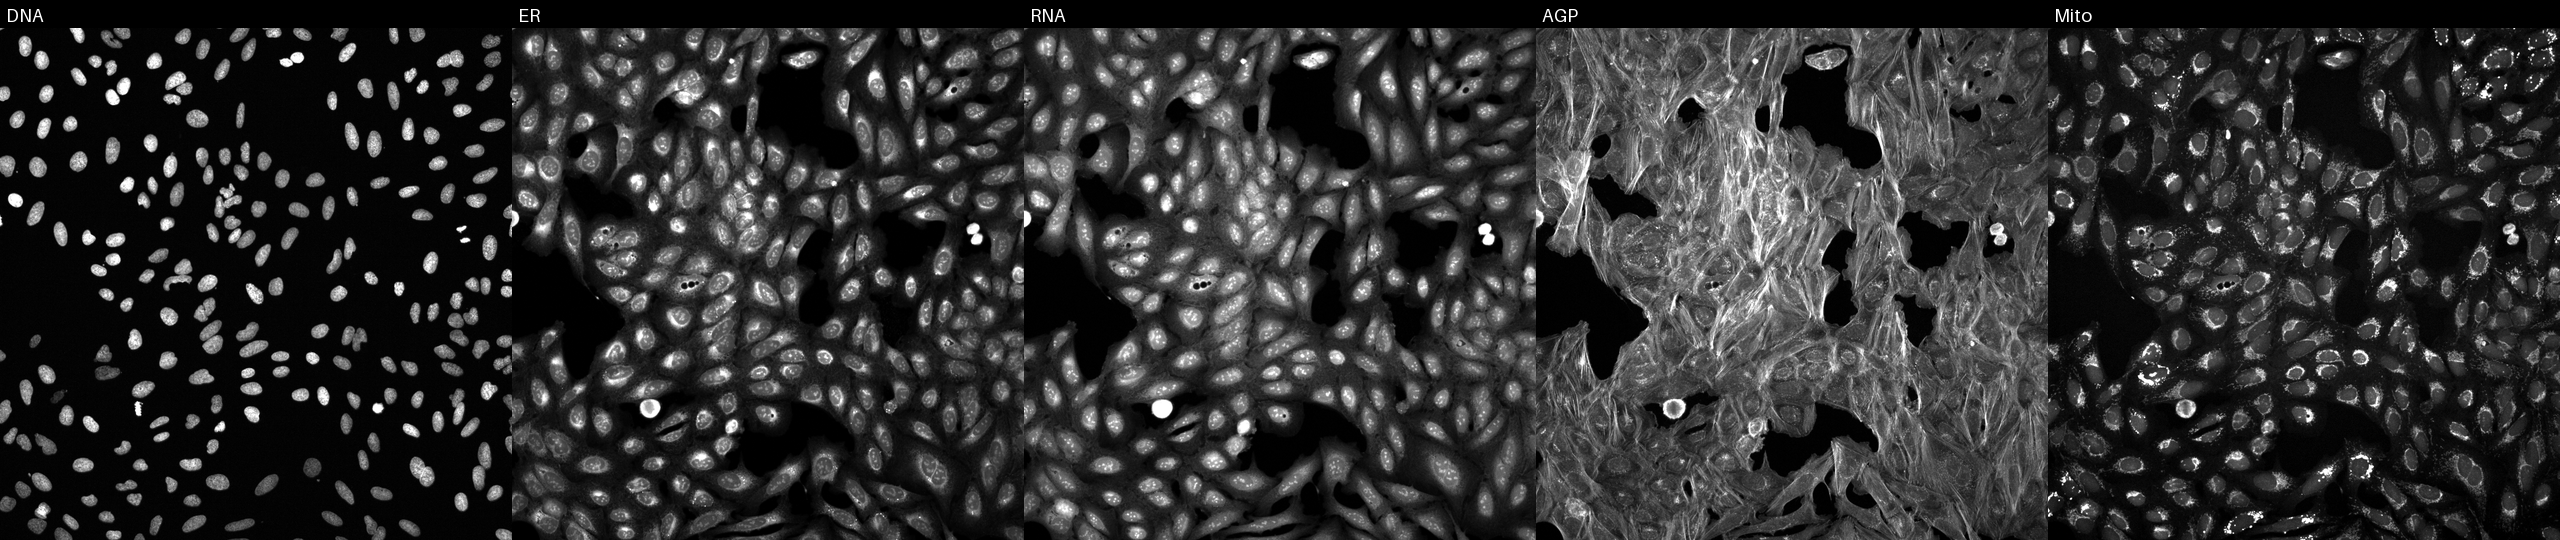
High-content fluorescence microscopy (Cell Painting). Cell line: U2OS. Perturbation: treated with a small-molecule compound (InChIKey VLBDAVRYNDHEGD-UHFFFAOYSA-N) (JUMP id JCP2022_094674). The five panels, left to right, show DNA, ER, RNA, AGP, and Mito. Source 6, plate 110000293082, well C20.